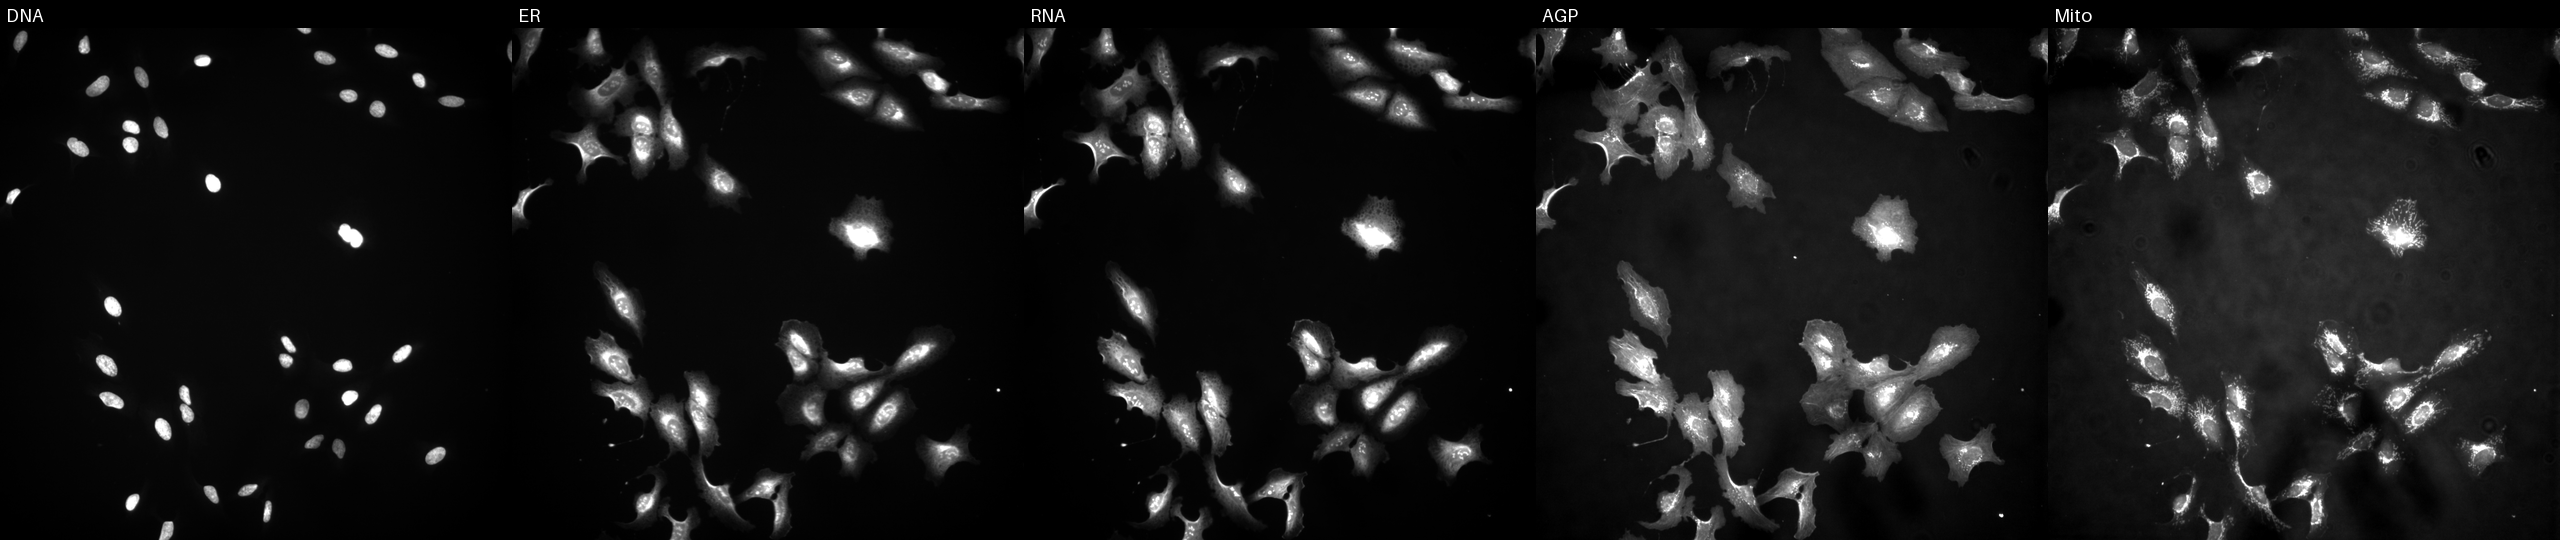
From left to right: DNA (nuclei); ER (endoplasmic reticulum); RNA (nucleoli and cytoplasmic RNA); AGP (actin cytoskeleton, Golgi, and plasma membrane); Mito (mitochondria). U2OS osteosarcoma cells transduced with an ORF construct for OSTF1. Cell Painting assay, JUMP-CP dataset.